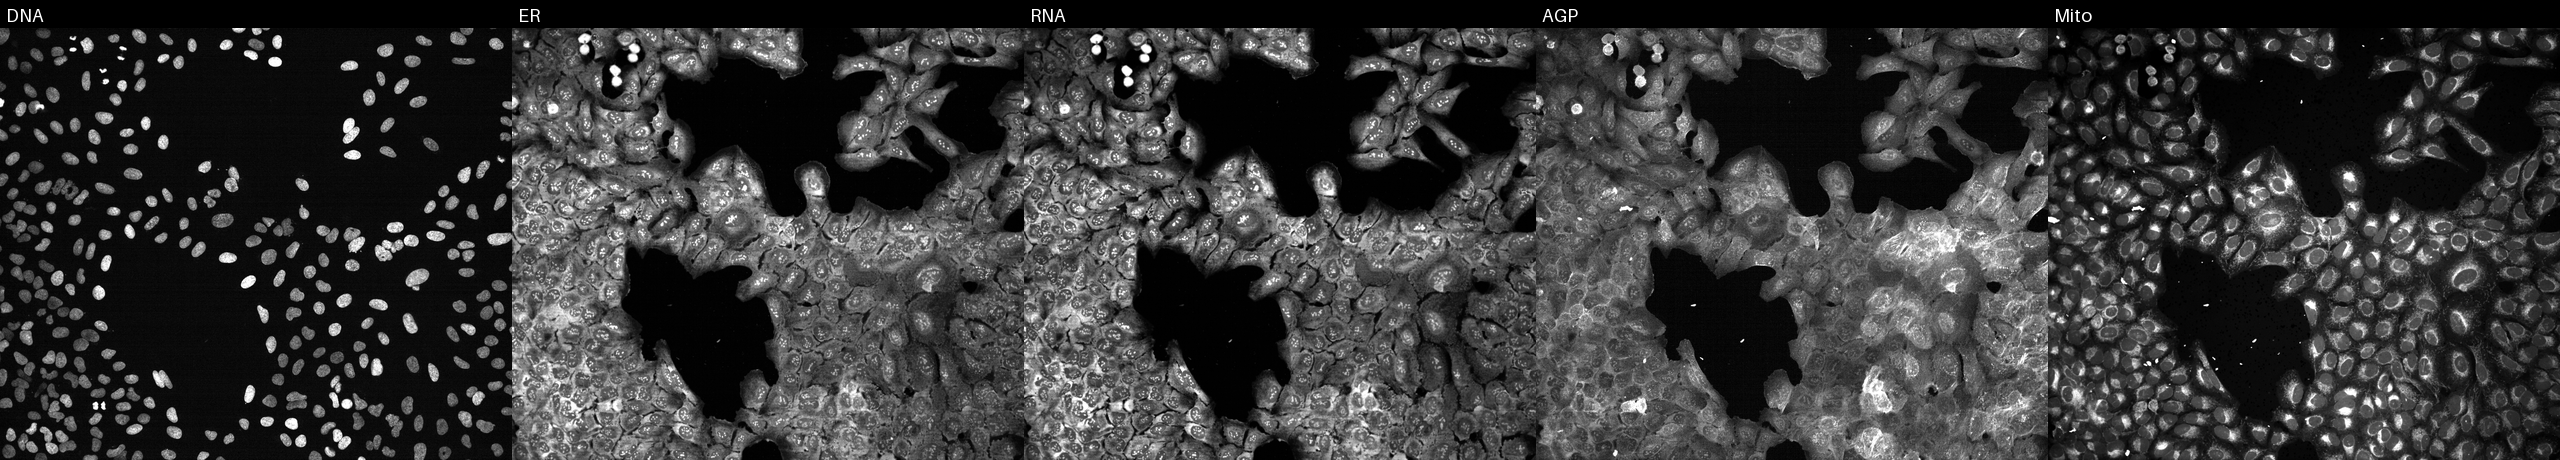
Five-channel Cell Painting image of U2OS cells following CRISPR knockout of MAP2 (JUMP id JCP2022_803975). From left to right: DNA (nuclei); ER (endoplasmic reticulum); RNA (nucleoli and cytoplasmic RNA); AGP (actin cytoskeleton, Golgi, and plasma membrane); Mito (mitochondria). Source 13, plate CP-CC9-R2-01, well I19.